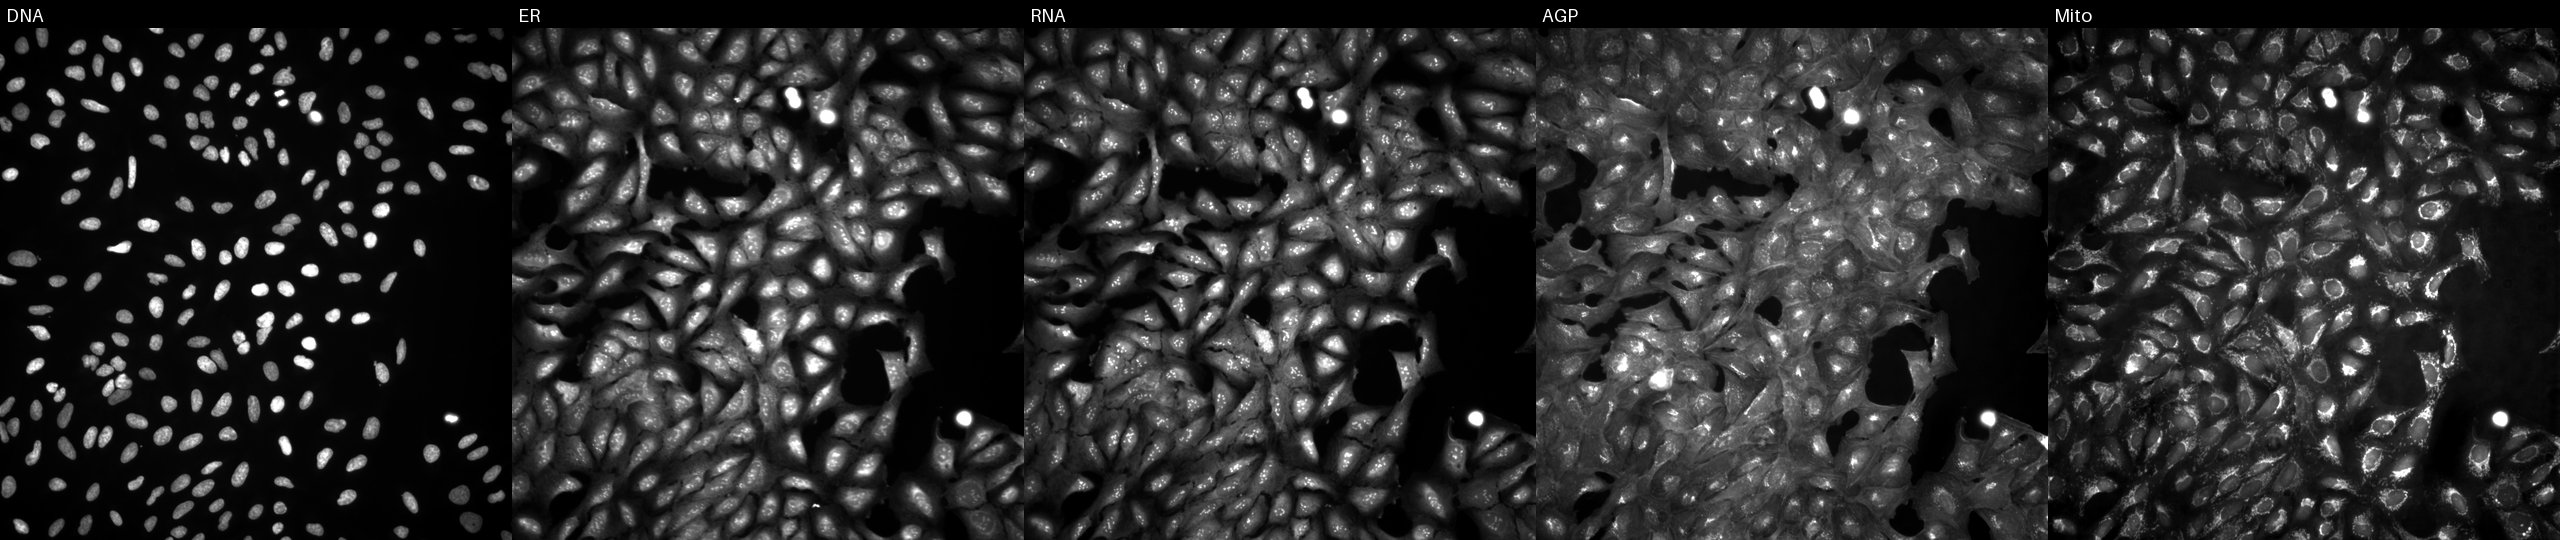
Five-channel Cell Painting image of U2OS cells in an empty control well (no perturbation). Channels (left→right): DNA (nuclei); ER (endoplasmic reticulum); RNA (nucleoli and cytoplasmic RNA); AGP (actin cytoskeleton, Golgi, and plasma membrane); Mito (mitochondria).